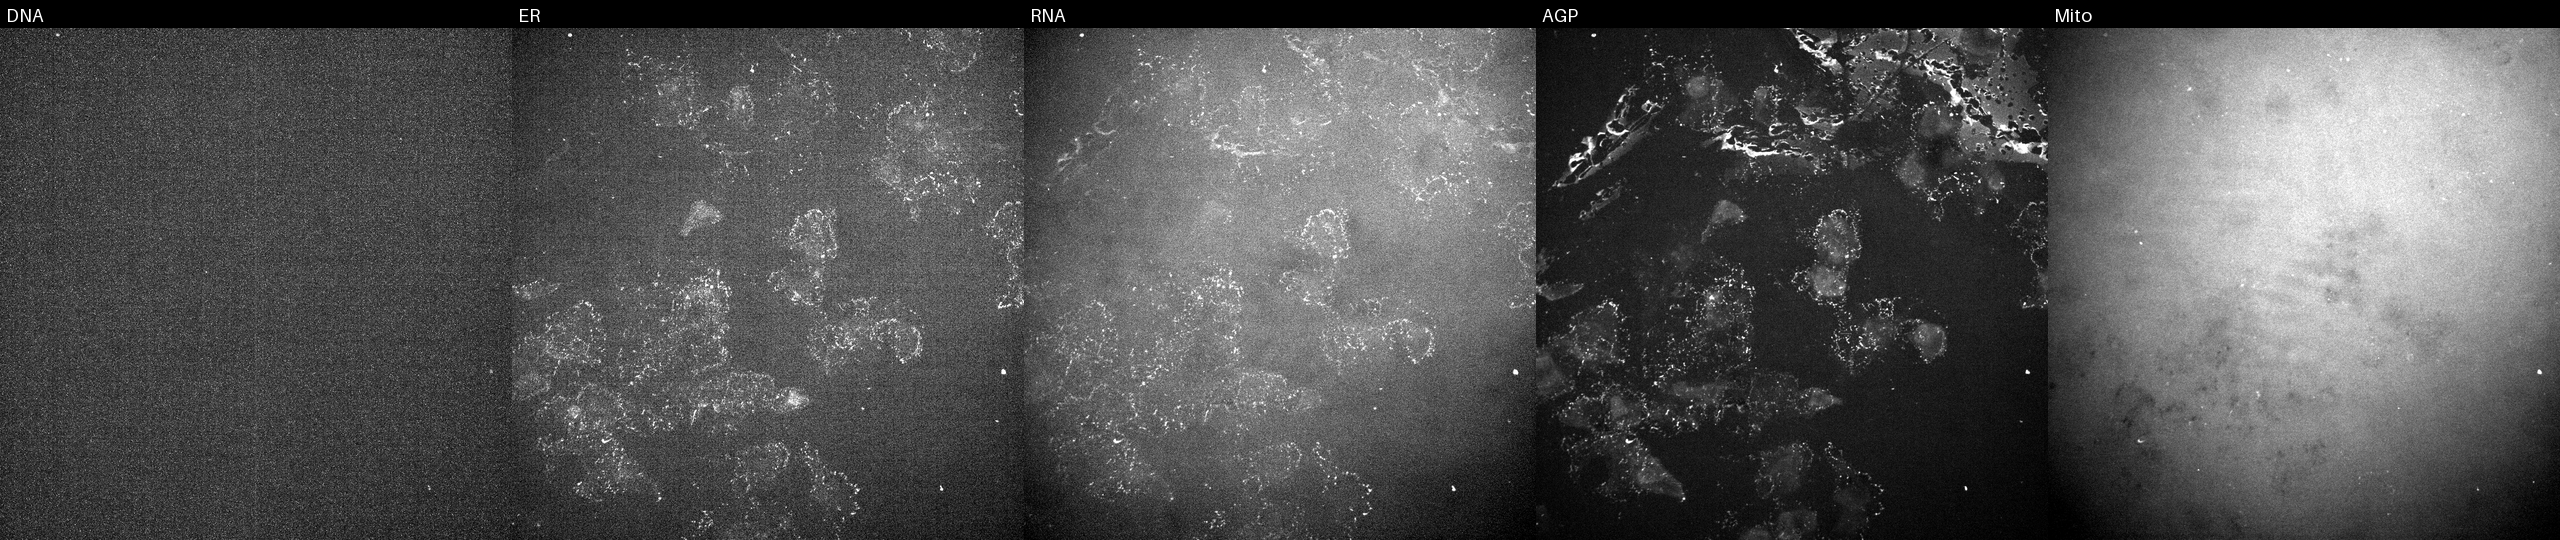
Five-channel Cell Painting image of U2OS cells treated with a small-molecule compound (InChIKey CANBMWXJDLUDFF-UHFFFAOYSA-N). From left to right: DNA (nuclei); ER (endoplasmic reticulum); RNA (nucleoli and cytoplasmic RNA); AGP (actin cytoskeleton, Golgi, and plasma membrane); Mito (mitochondria).